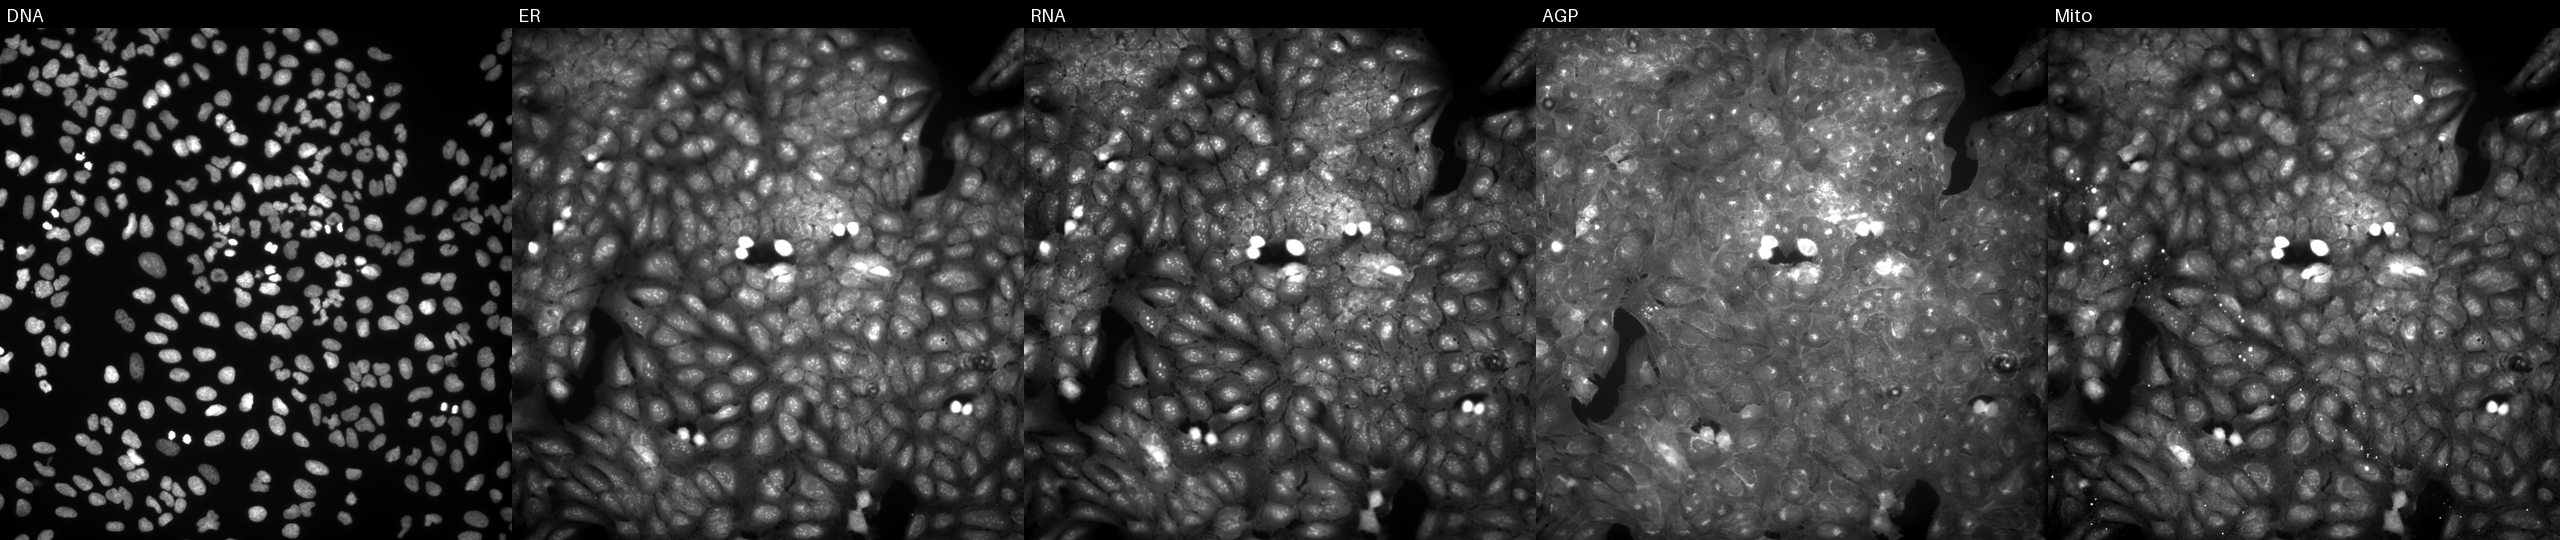
U2OS cells, Cell Painting assay, exposed to a small-molecule compound (InChIKey HKWLTKVQSQHYHO-UHFFFAOYSA-N). From left to right: DNA, ER, RNA, AGP, and Mito. Each panel is percentile-stretched 16-bit fluorescence. Source 9, plate GR00003381, well W27.